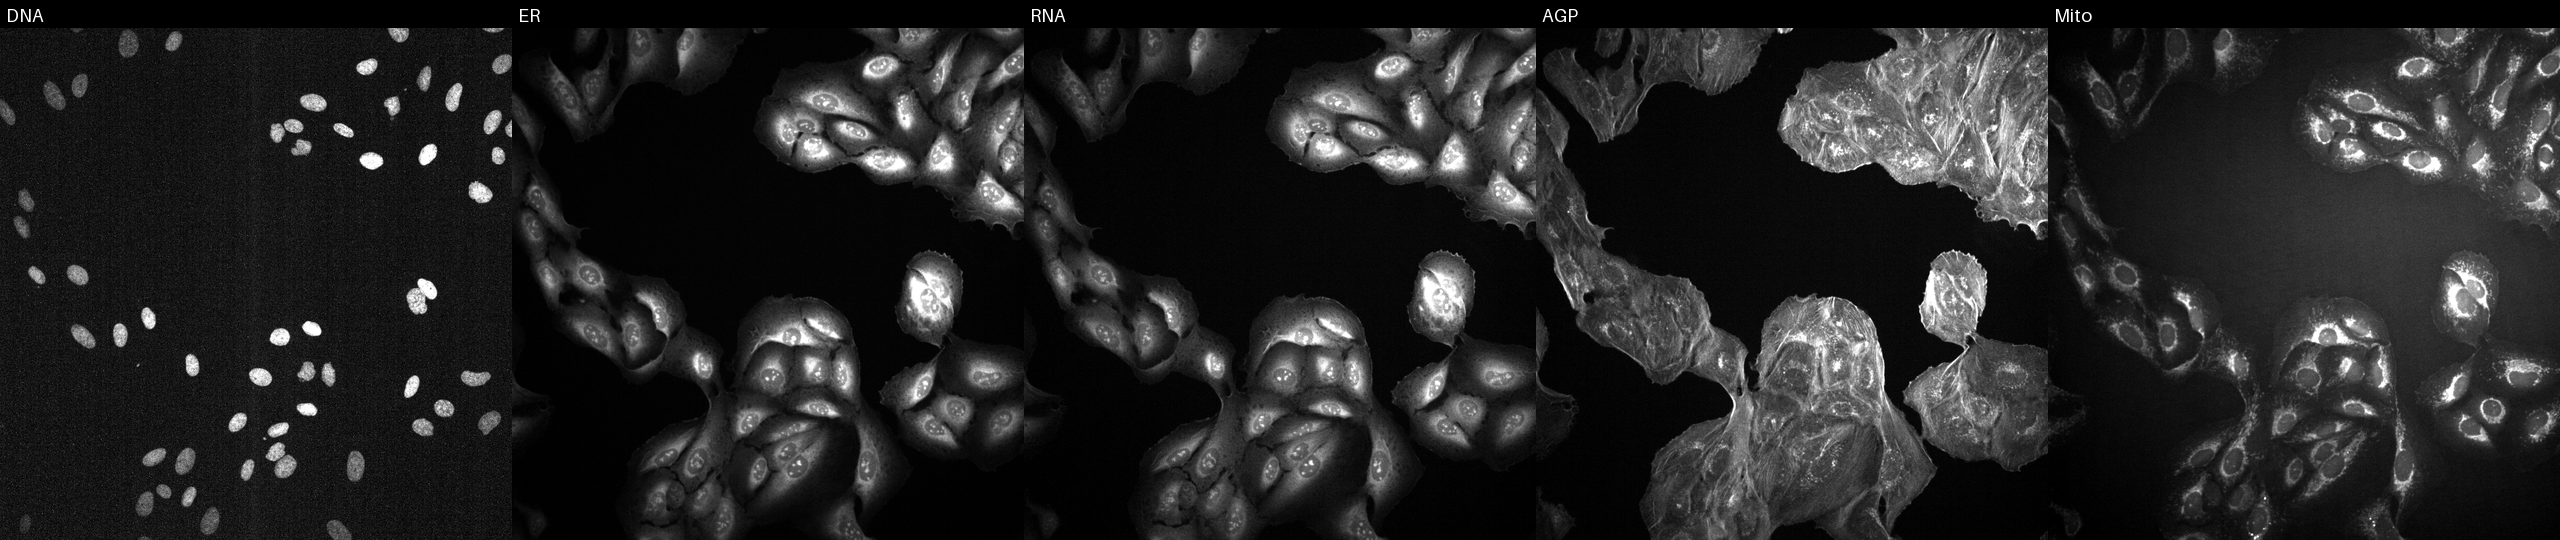
JUMP Cell Painting — TARGET2 plate. U2OS cells exposed to a small-molecule compound. Panels show, left to right, DNA, ER, RNA, AGP, and Mito.